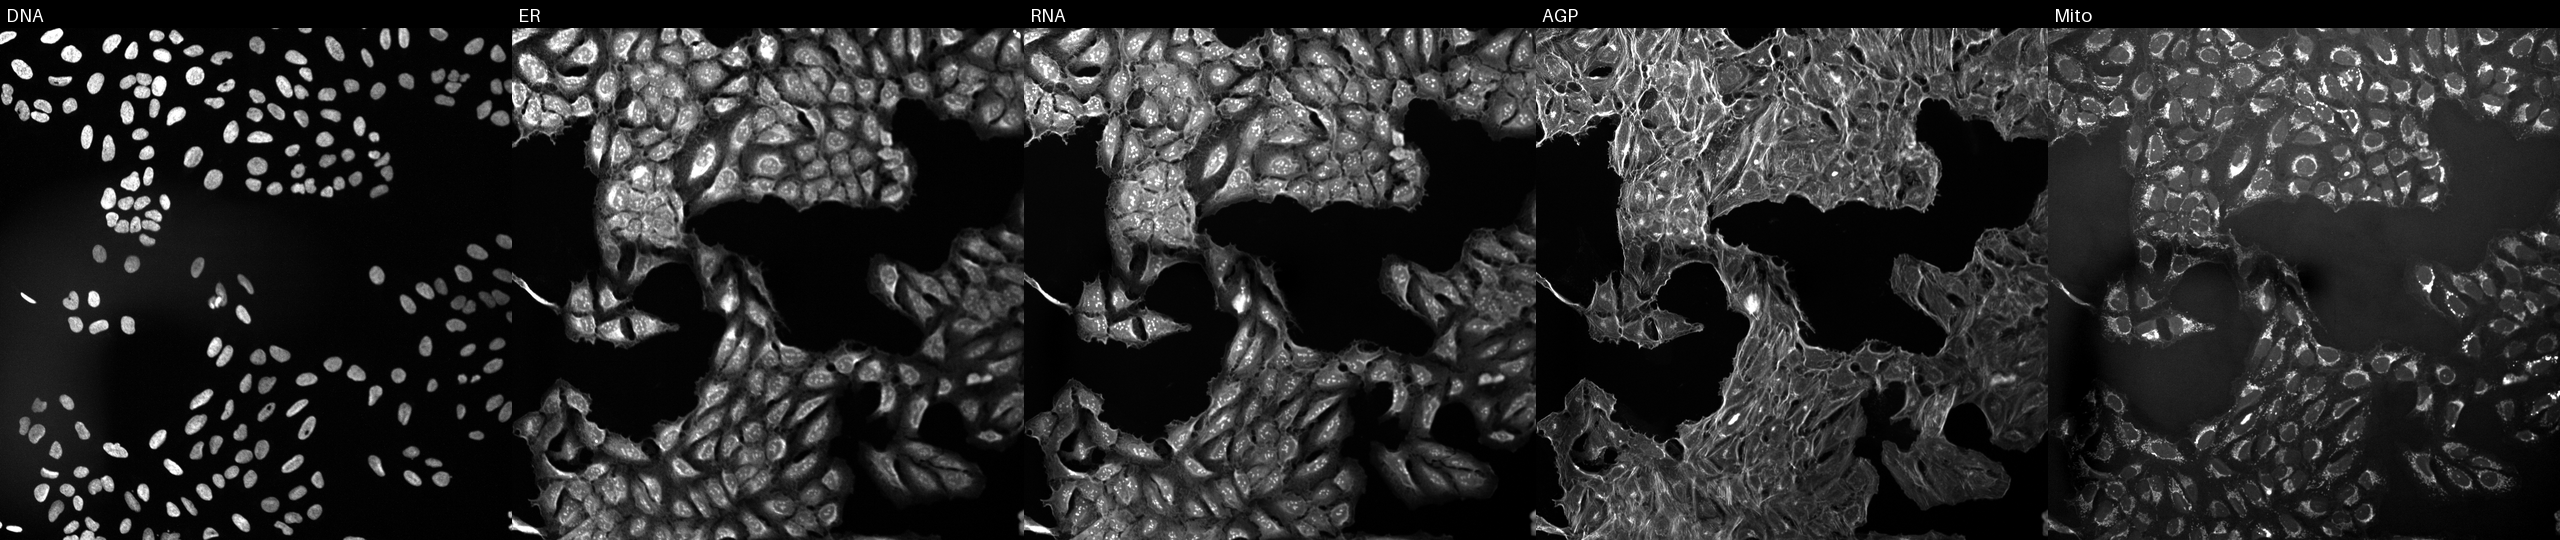
High-content fluorescence microscopy (Cell Painting). Cell line: U2OS. Perturbation: exposed to a small-molecule compound (JUMP id JCP2022_099089). The five panels, left to right, show DNA, ER, RNA, AGP, and Mito.